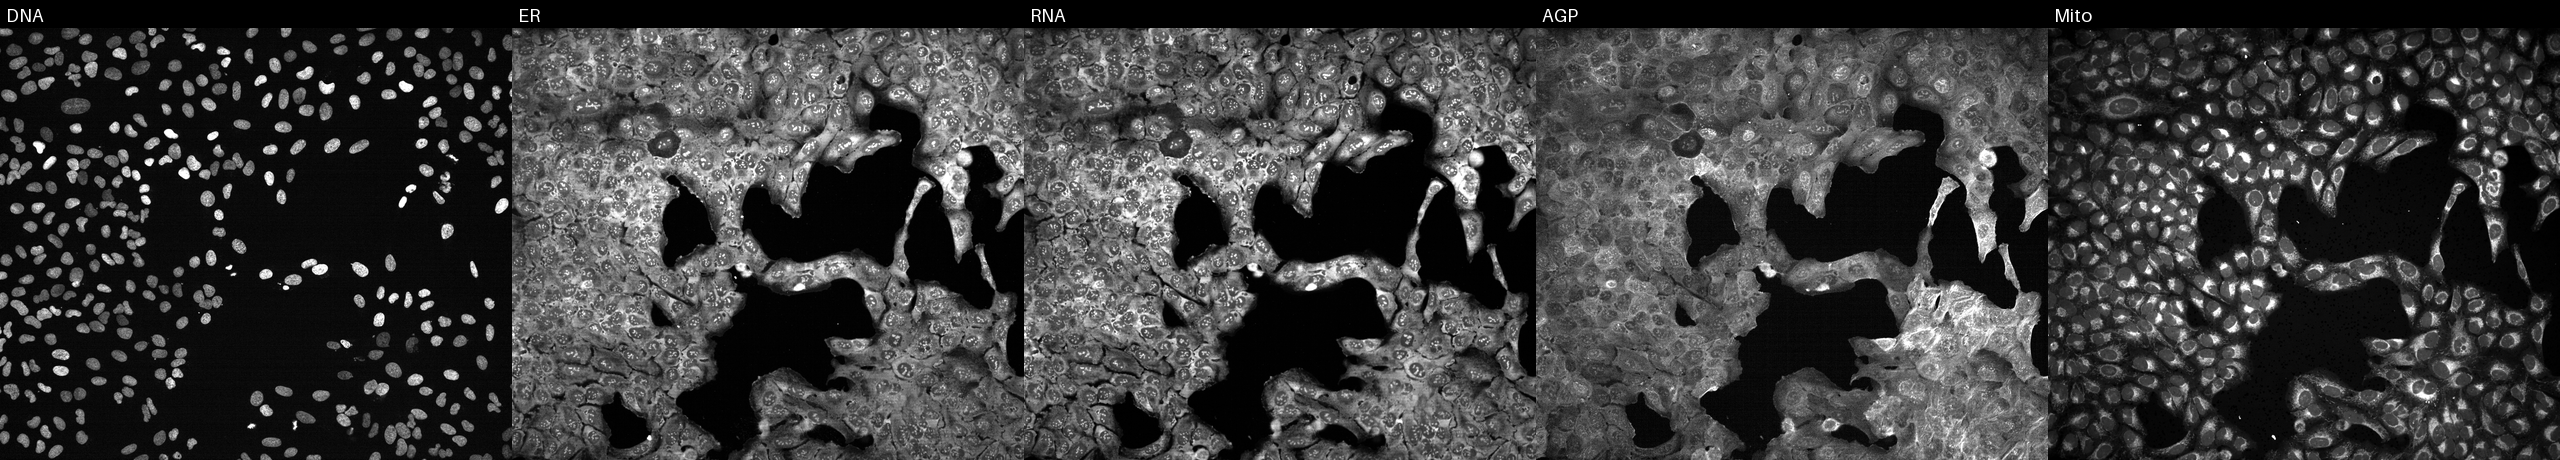
U2OS cells, Cell Painting assay, CRISPR-edited to disrupt UCP1 (JUMP id JCP2022_807505). Panels show, left to right, DNA, ER, RNA, AGP, and Mito. Each panel is percentile-stretched 16-bit fluorescence.